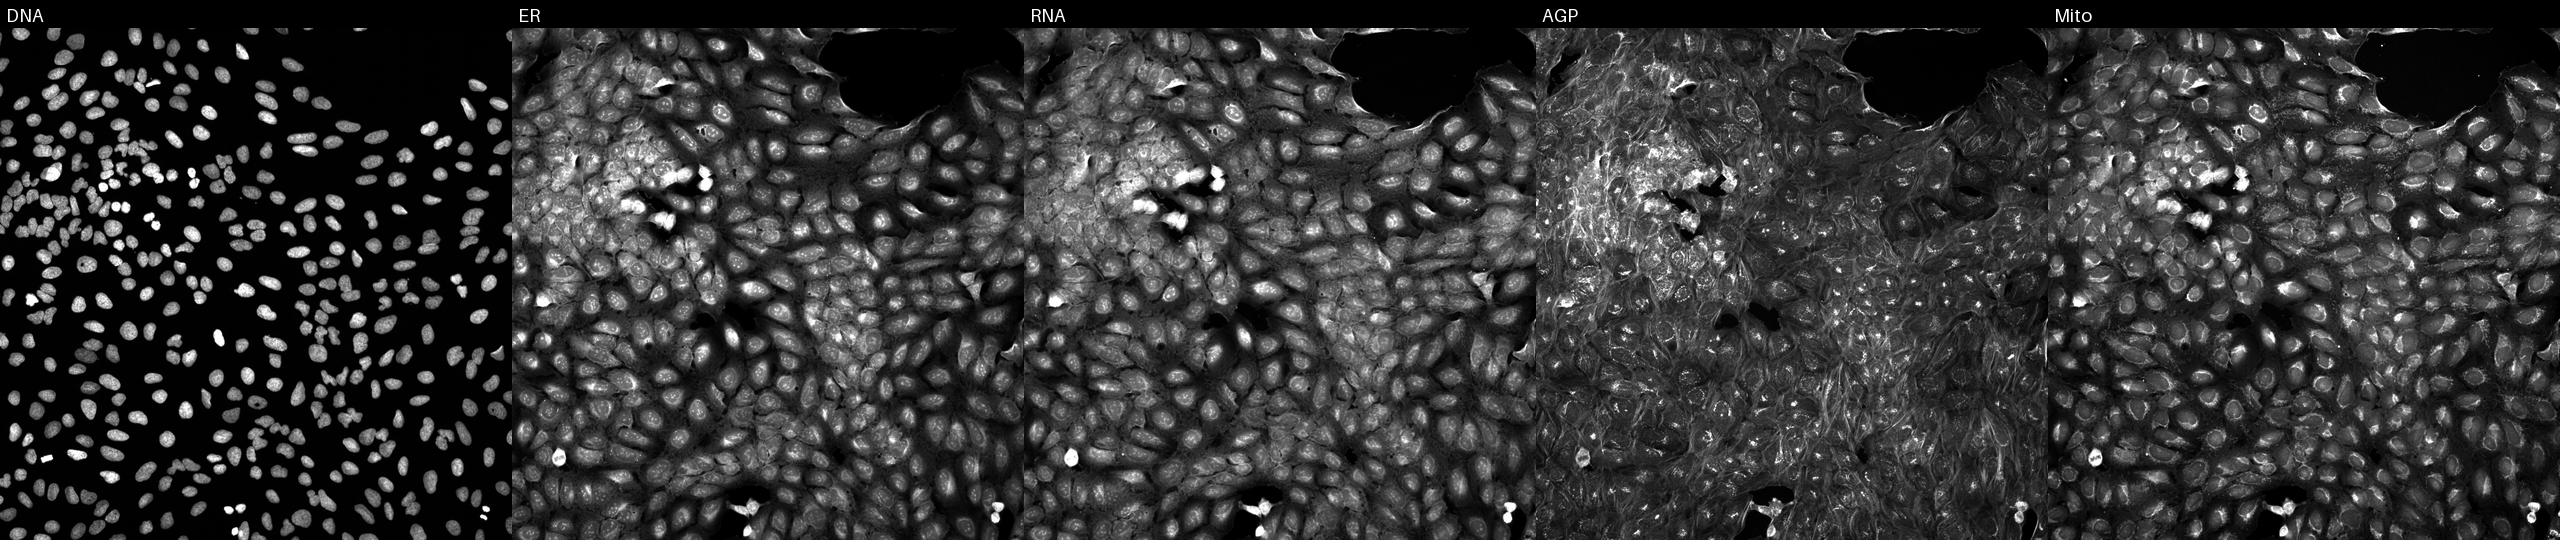
JUMP Cell Painting — COMPOUND plate. U2OS cells treated with a small-molecule compound (InChIKey HIJBZALNPYRQKK-UHFFFAOYSA-N). The five panels, left to right, show DNA (nuclei); ER (endoplasmic reticulum); RNA (nucleoli and cytoplasmic RNA); AGP (actin cytoskeleton, Golgi, and plasma membrane); Mito (mitochondria).